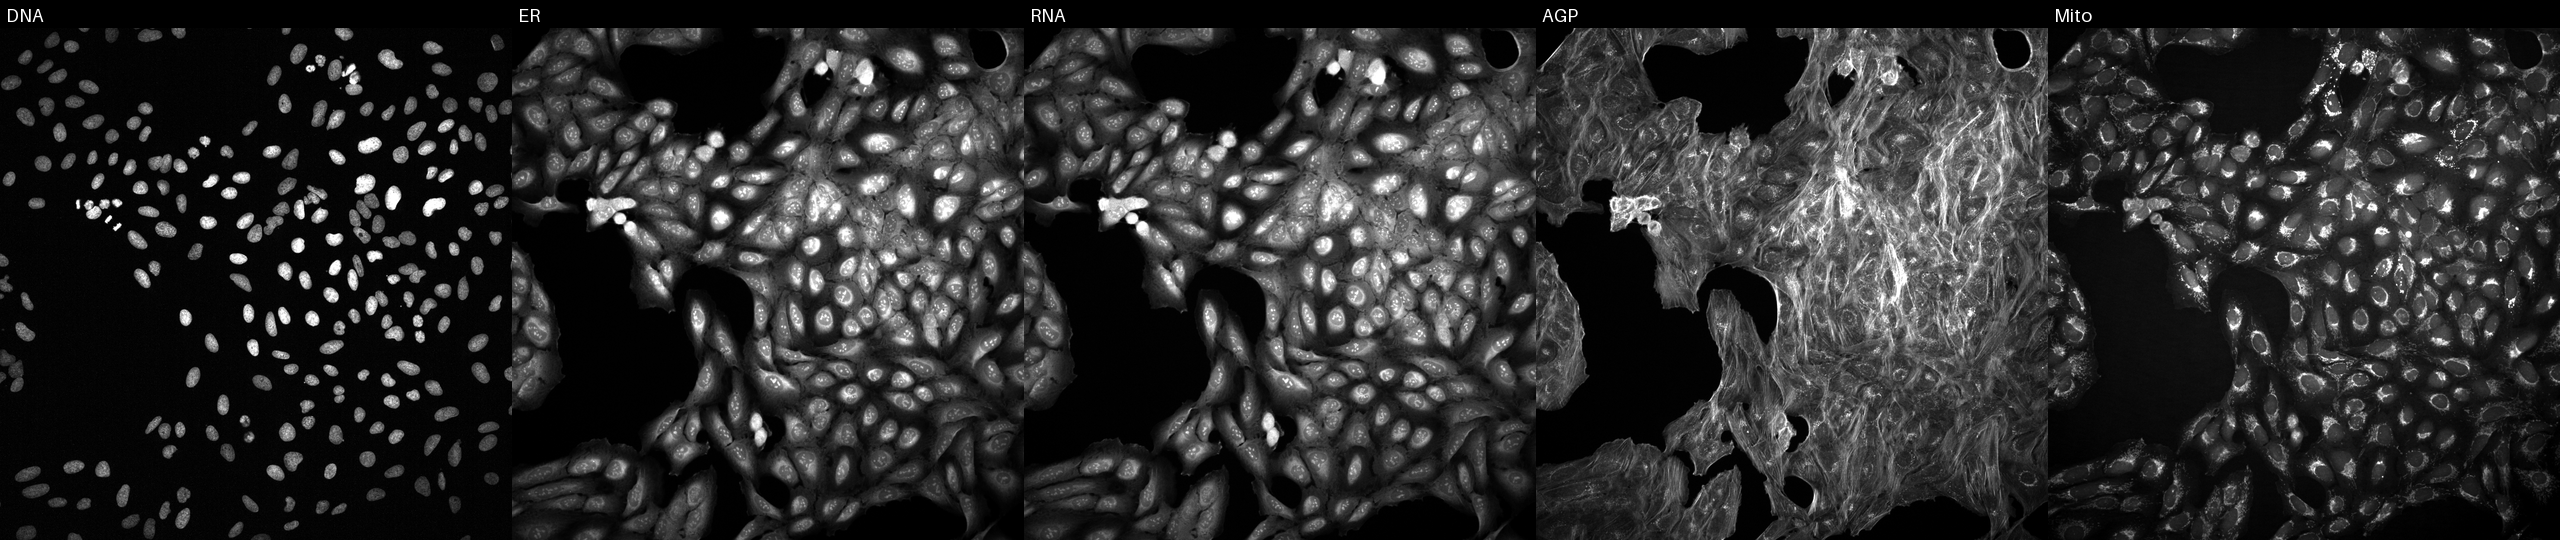
From left to right: DNA (nuclei); ER (endoplasmic reticulum); RNA (nucleoli and cytoplasmic RNA); AGP (actin cytoskeleton, Golgi, and plasma membrane); Mito (mitochondria). U2OS osteosarcoma cells with an unidentified perturbation (not annotated in JUMP metadata). Cell Painting assay, JUMP-CP dataset.